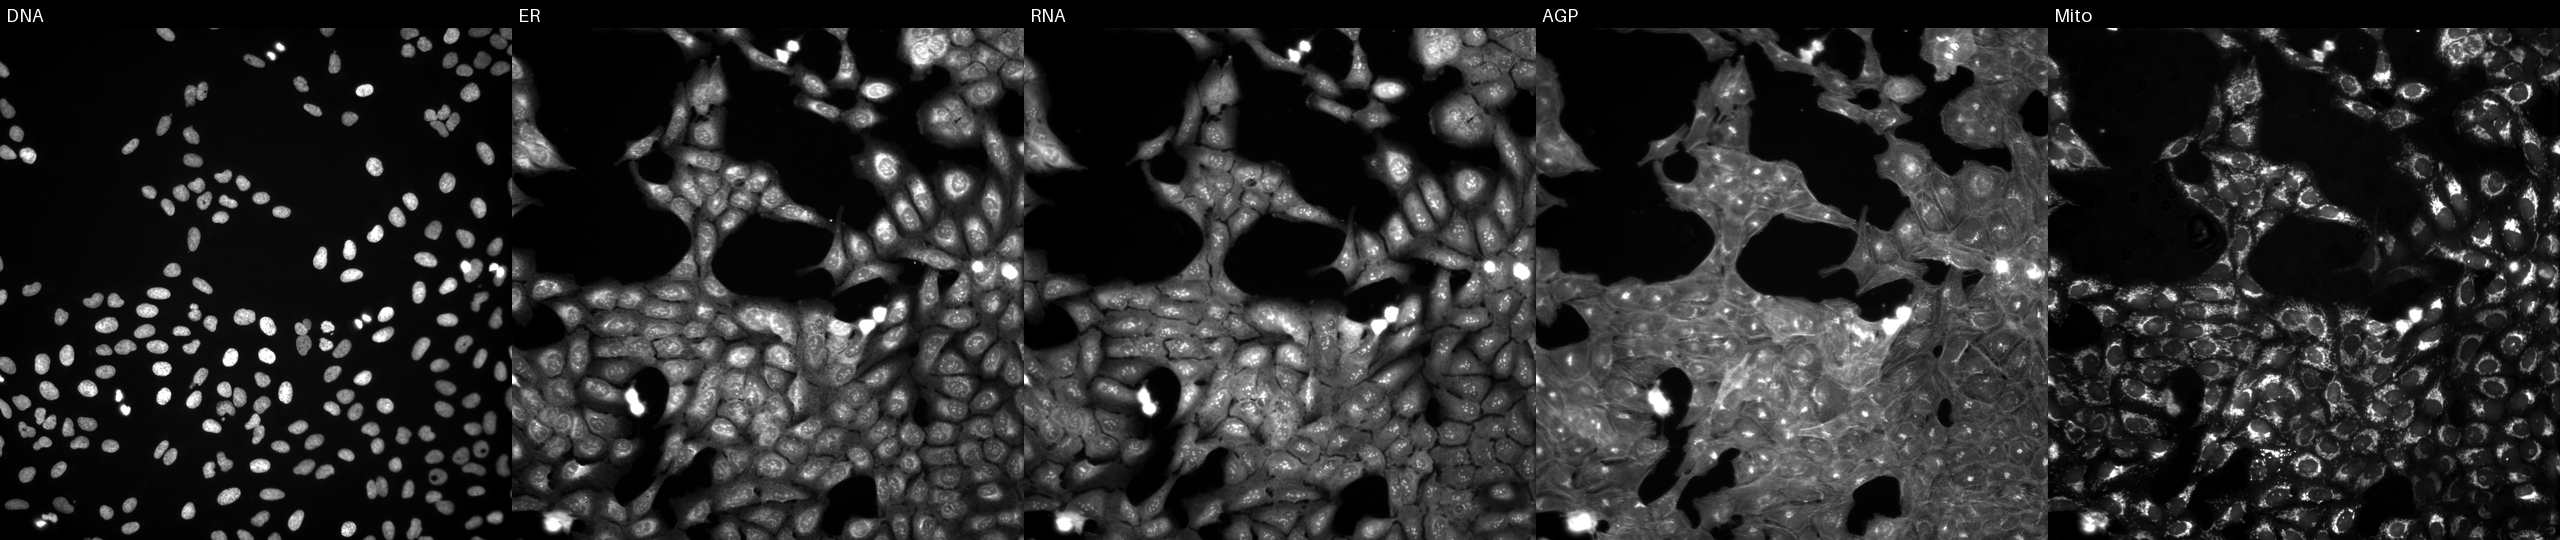
High-content fluorescence microscopy (Cell Painting). Cell line: U2OS. Perturbation: treated with a small-molecule compound (InChIKey BDNFQGRSKSQXRI-UHFFFAOYSA-N). The five panels, left to right, show Hoechst 33342, concanavalin A, SYTO 14, phalloidin and WGA, MitoTracker. Source 3, plate JCPQC051, well J24.